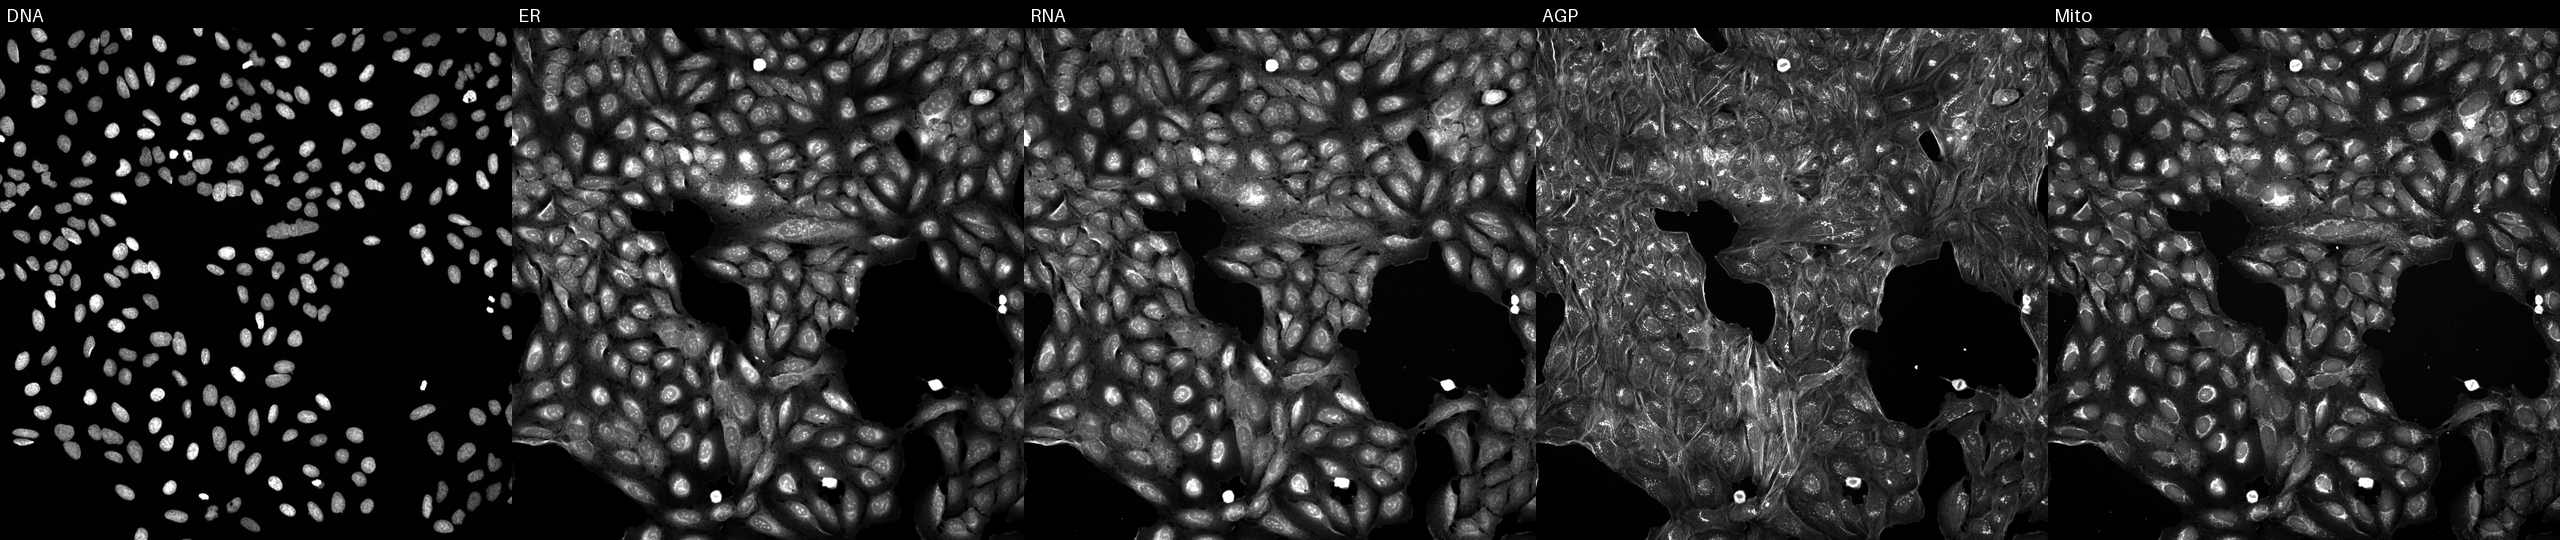
Channels (left→right): Hoechst 33342, concanavalin A, SYTO 14, phalloidin and WGA, MitoTracker. U2OS osteosarcoma cells treated with a small-molecule compound. Cell Painting assay, JUMP-CP dataset.